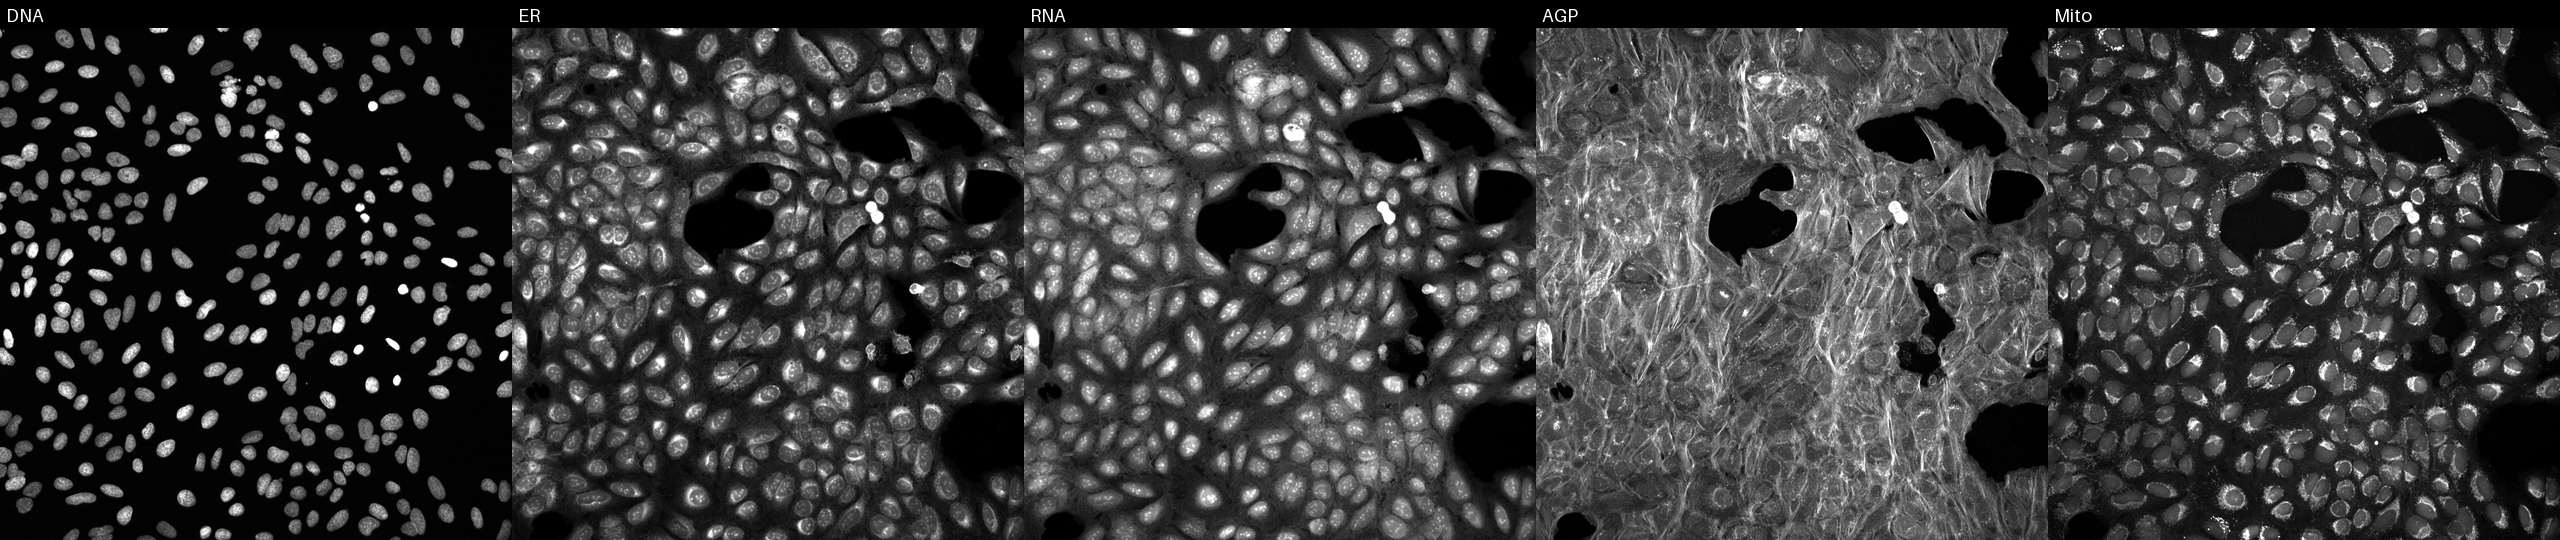
From left to right: Hoechst 33342, concanavalin A, SYTO 14, phalloidin and WGA, MitoTracker. U2OS osteosarcoma cells treated with a small-molecule compound (InChIKey YMDXSGBNCBQYGC-UHFFFAOYSA-N) (JUMP id JCP2022_109350). Cell Painting assay, JUMP-CP dataset.